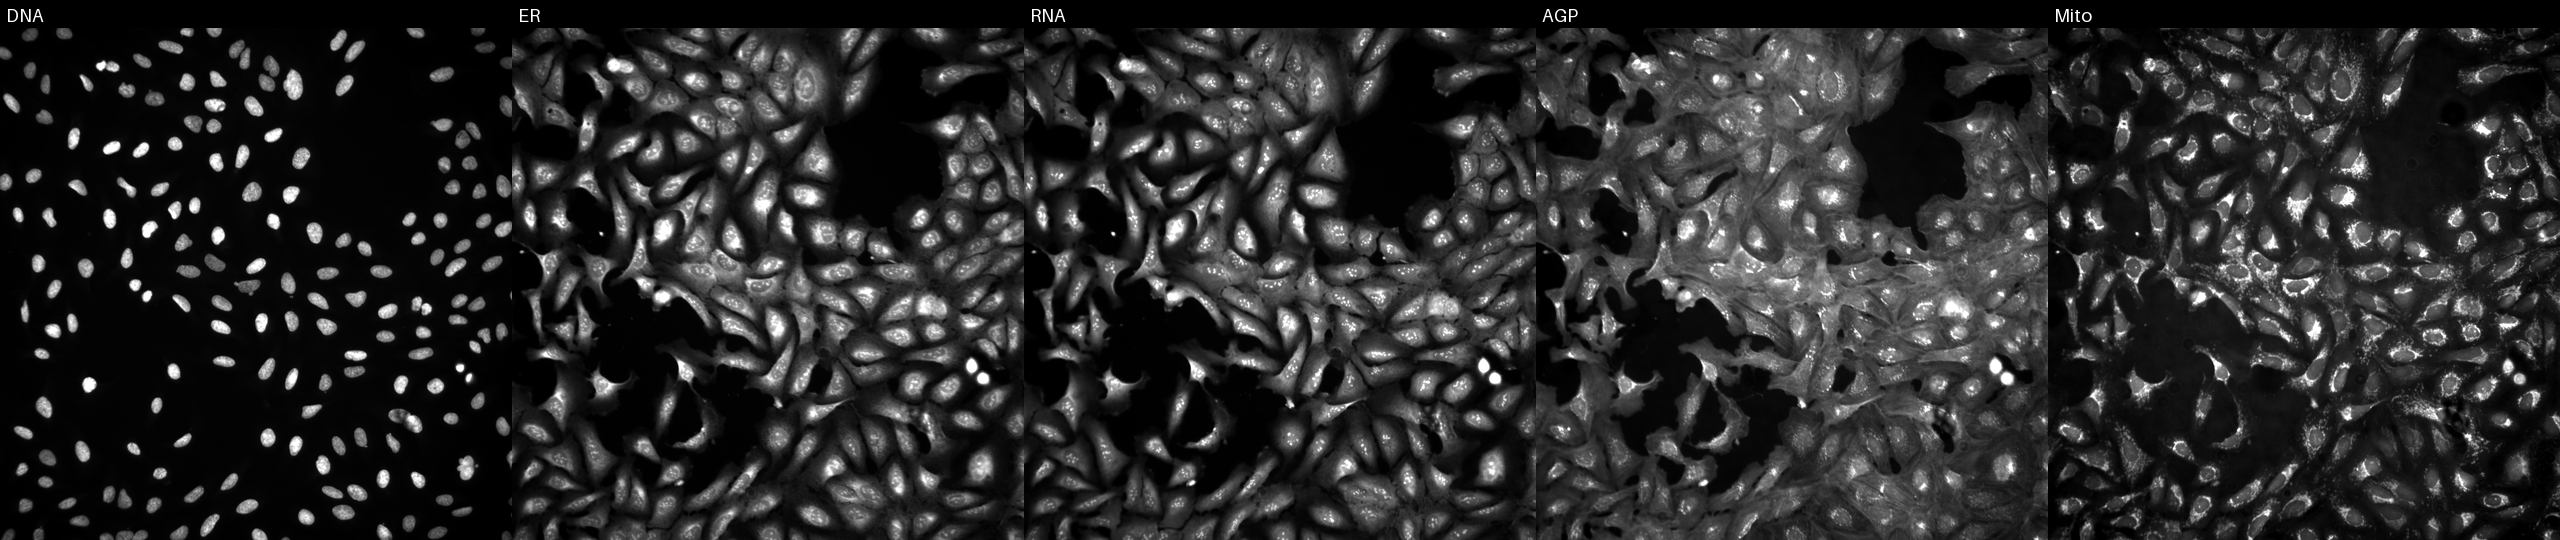
Five-channel Cell Painting image of U2OS cells in an empty control well (no perturbation) (JUMP id JCP2022_999999). Panels show, left to right, DNA, ER, RNA, AGP, and Mito.